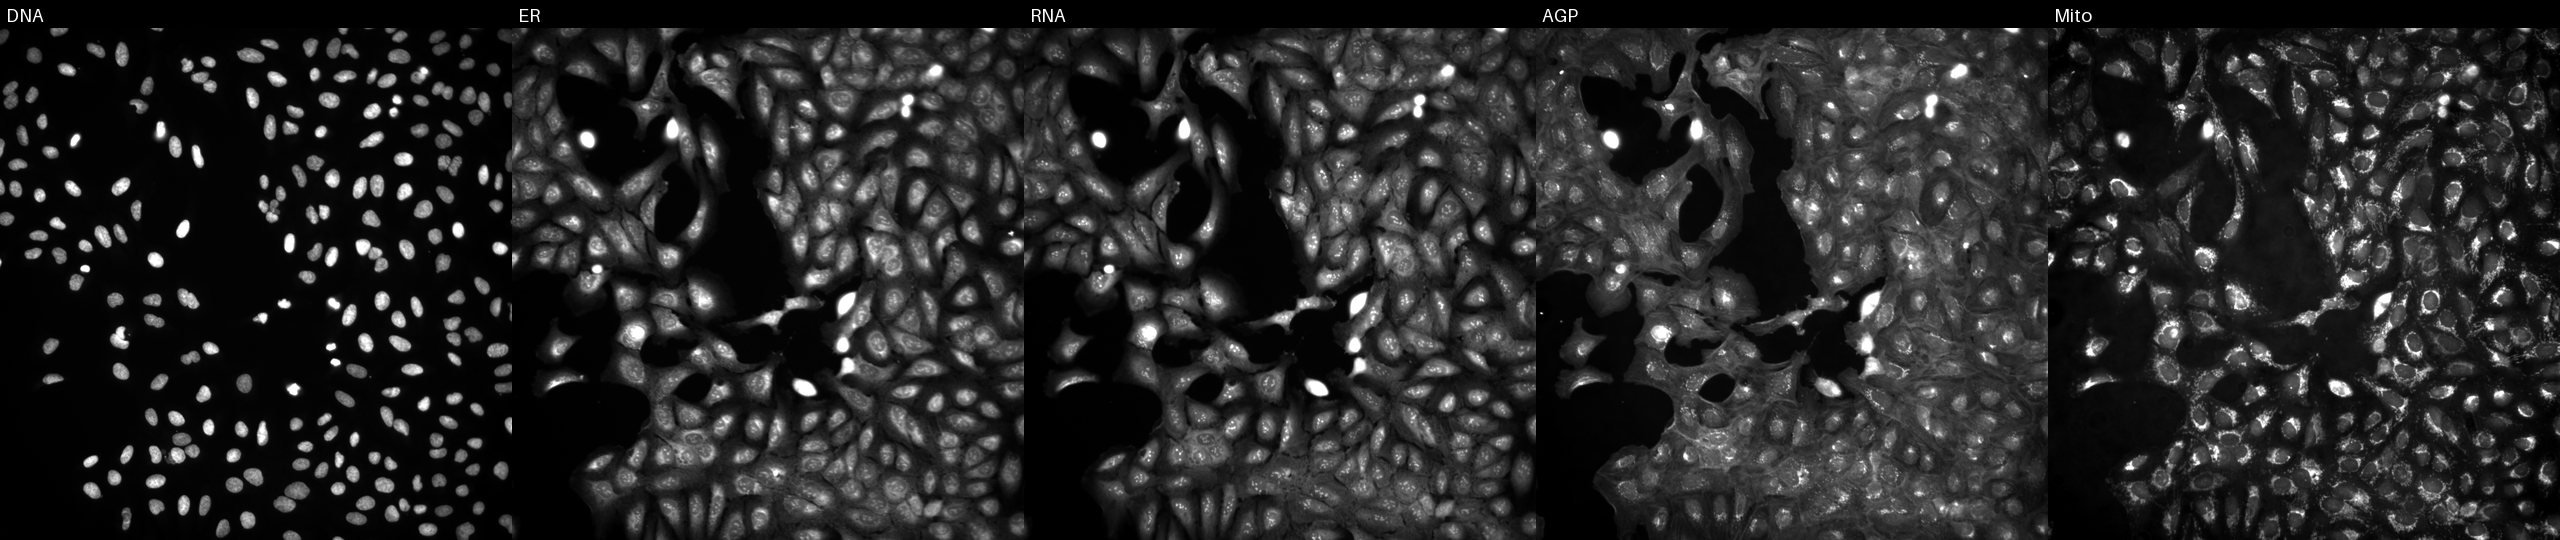
JUMP Cell Painting — ORF plate. U2OS cells untreated (empty-well control). Panels show, left to right, DNA (nuclei); ER (endoplasmic reticulum); RNA (nucleoli and cytoplasmic RNA); AGP (actin cytoskeleton, Golgi, and plasma membrane); Mito (mitochondria).